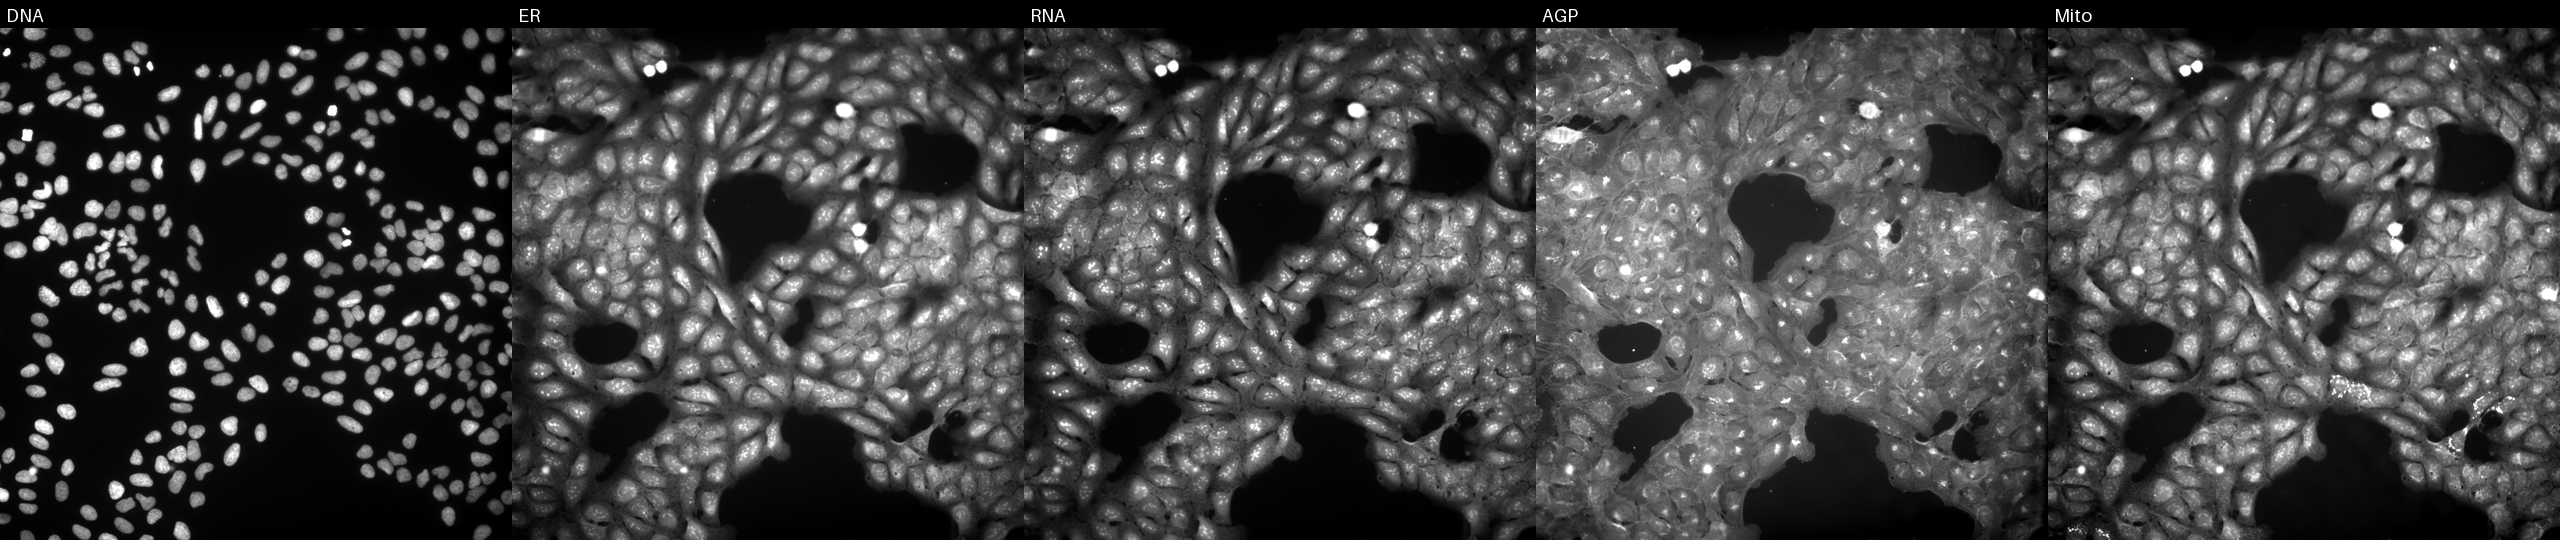
U2OS cells, Cell Painting assay, treated with a small-molecule compound [SMILES: CCCCCSc1nc(=O)c(-c2ccccc2NC(C)=O)n[nH]1] (JUMP id JCP2022_040525). Panels show, left to right, DNA, ER, RNA, AGP, and Mito. Each panel is percentile-stretched 16-bit fluorescence. Source 9, plate GR00003381, well Y18.